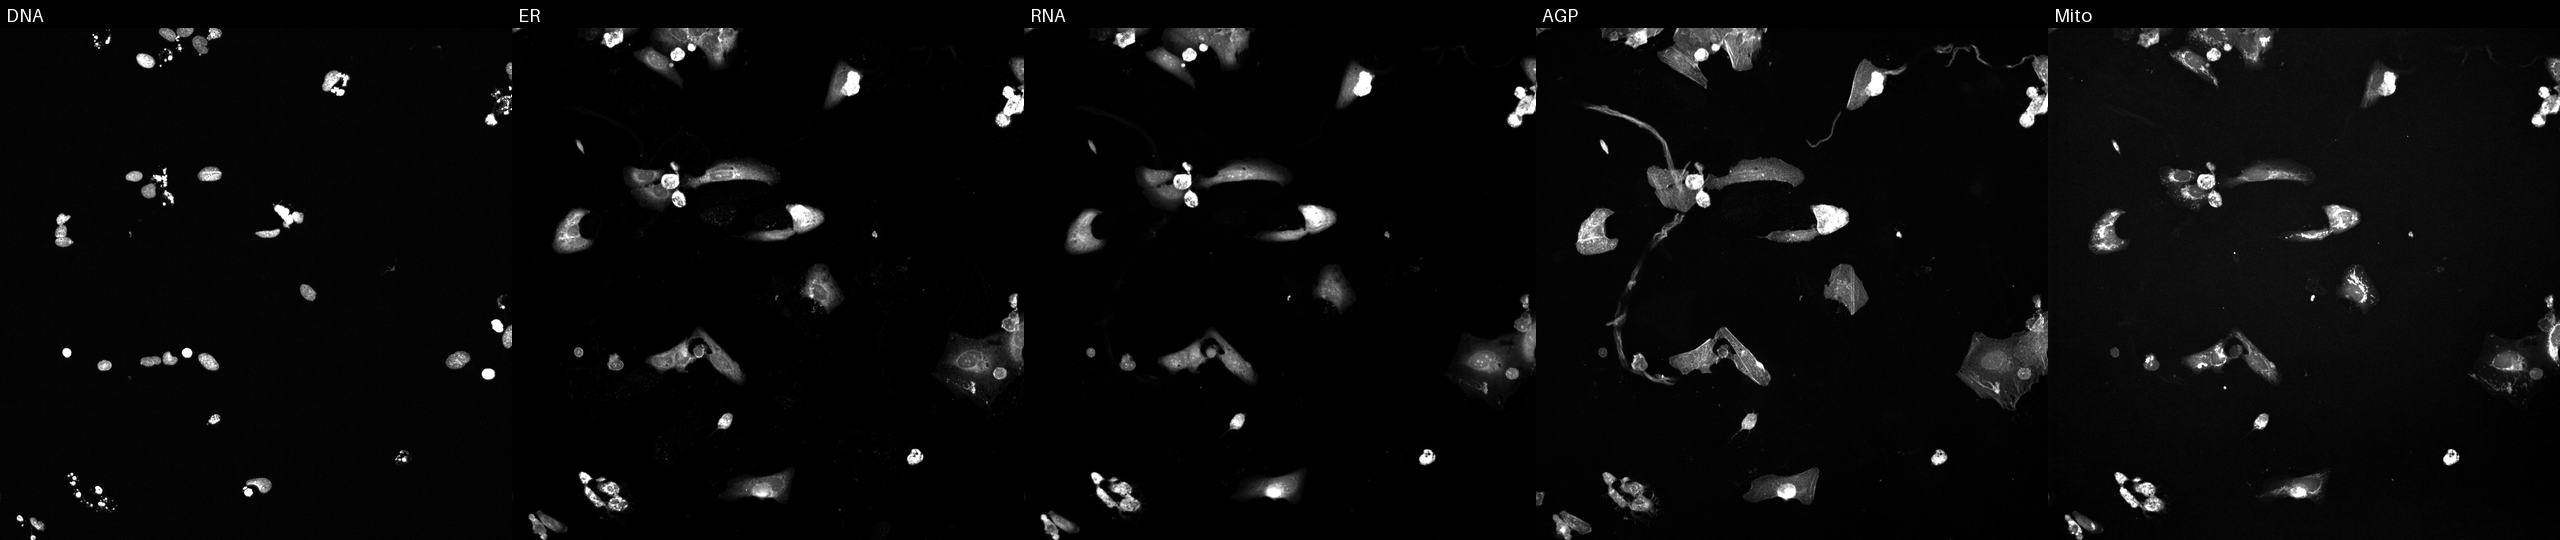
JUMP Cell Painting — TARGET2 plate. U2OS cells treated with a small-molecule compound. The five panels, left to right, show DNA, ER, RNA, AGP, and Mito.